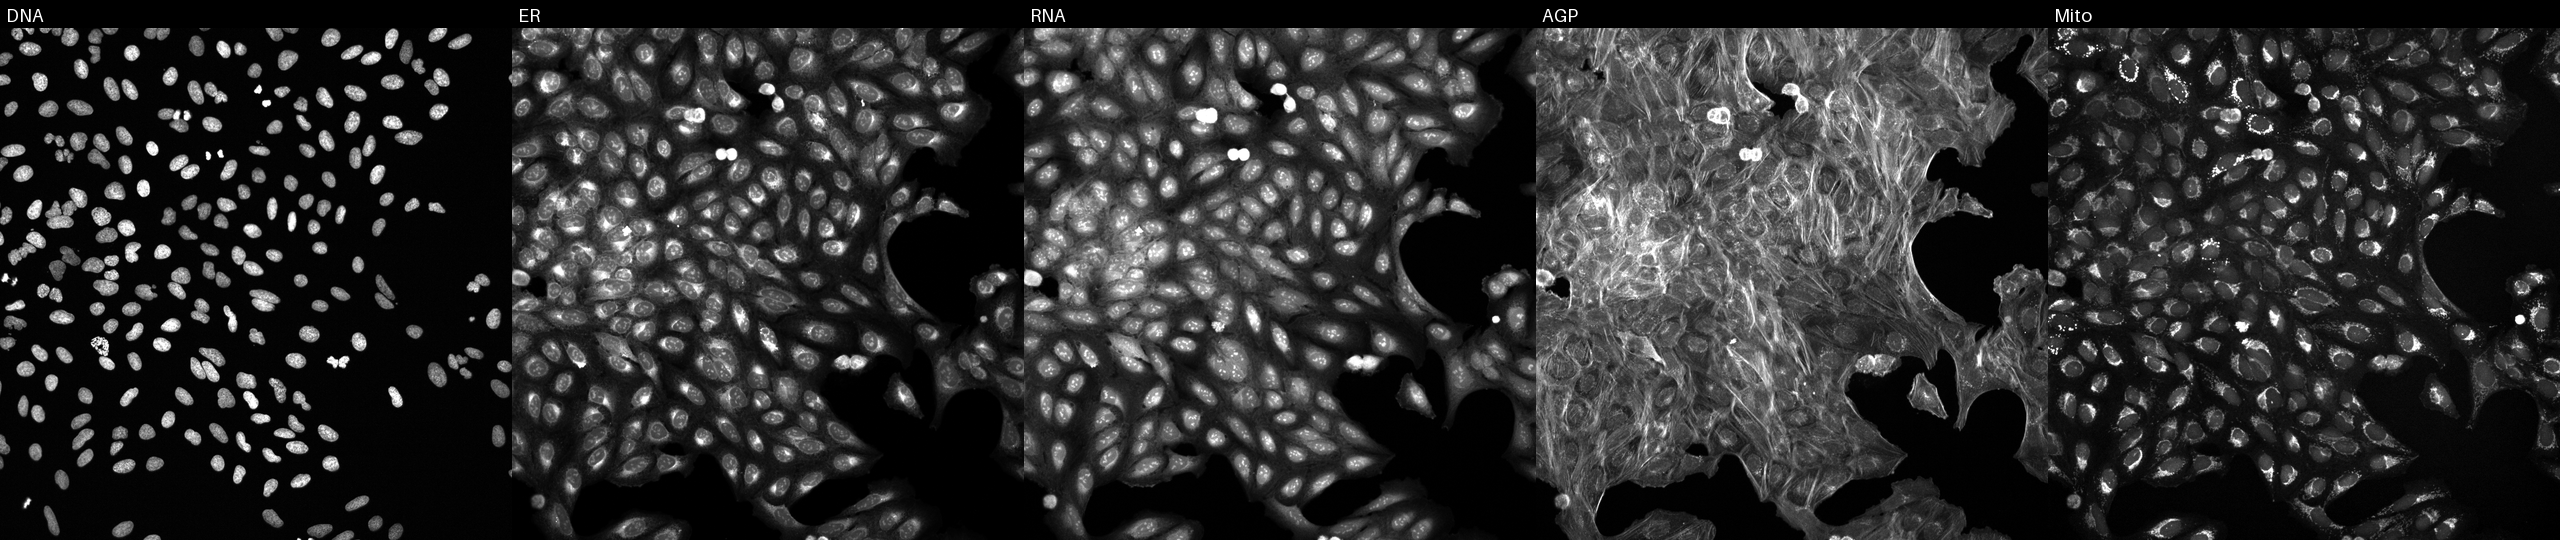
JUMP Cell Painting — TARGET2 plate. U2OS cells exposed to a small-molecule compound. Channels (left→right): DNA, ER, RNA, AGP, and Mito.